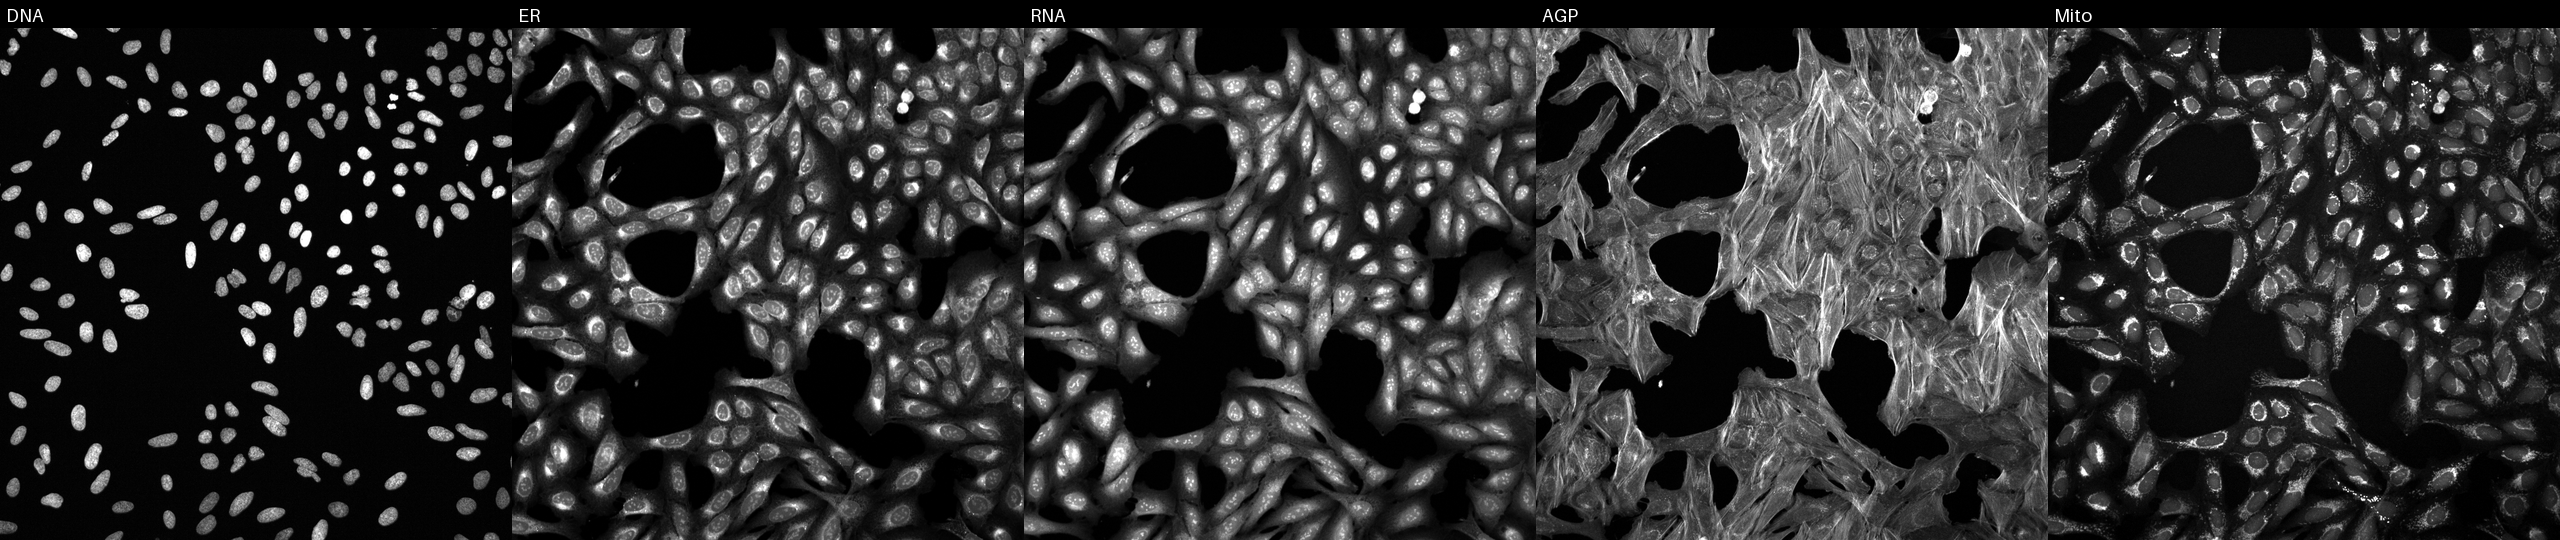
Five-channel Cell Painting image of U2OS cells perturbed with a small-molecule compound (InChIKey UAGXRWJPIZDXHZ-UHFFFAOYSA-N) [SMILES: CN=c1[nH]c2c[nH]c(=Nc3ccc4c(c3)OCO4)cc2n1CCOC] (JUMP id JCP2022_087920). Panels show, left to right, DNA, ER, RNA, AGP, and Mito.